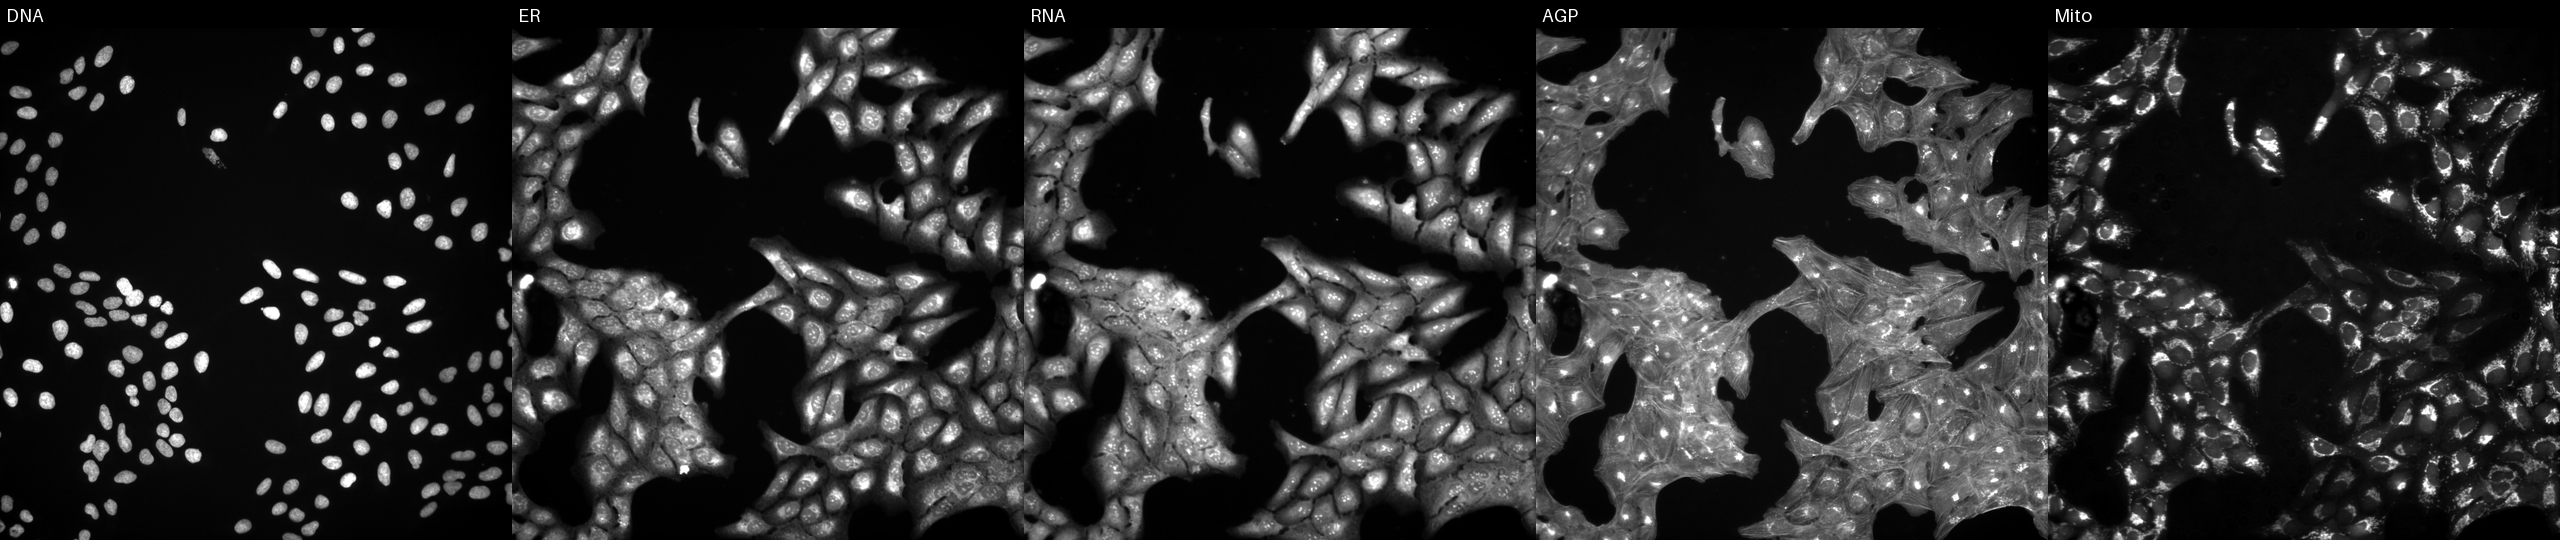
Channels (left→right): DNA (nuclei); ER (endoplasmic reticulum); RNA (nucleoli and cytoplasmic RNA); AGP (actin cytoskeleton, Golgi, and plasma membrane); Mito (mitochondria). U2OS osteosarcoma cells exposed to DMSO alone as a negative control (JUMP id JCP2022_033924). Cell Painting assay, JUMP-CP dataset.